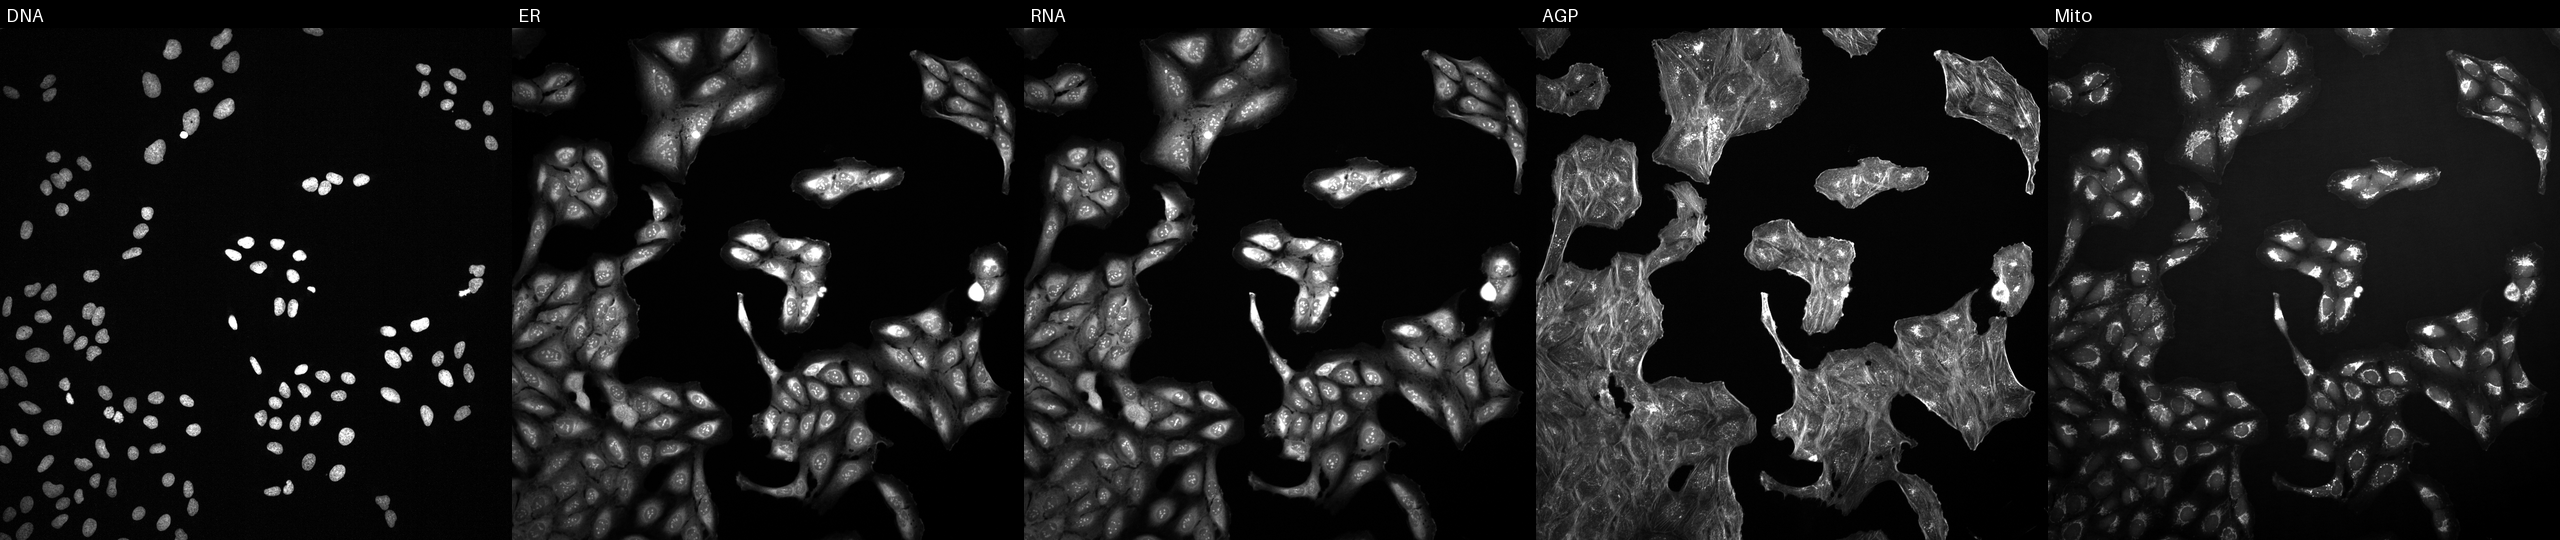
Five-channel Cell Painting image of U2OS cells exposed to a small-molecule compound. The five panels, left to right, show DNA (nuclei); ER (endoplasmic reticulum); RNA (nucleoli and cytoplasmic RNA); AGP (actin cytoskeleton, Golgi, and plasma membrane); Mito (mitochondria).